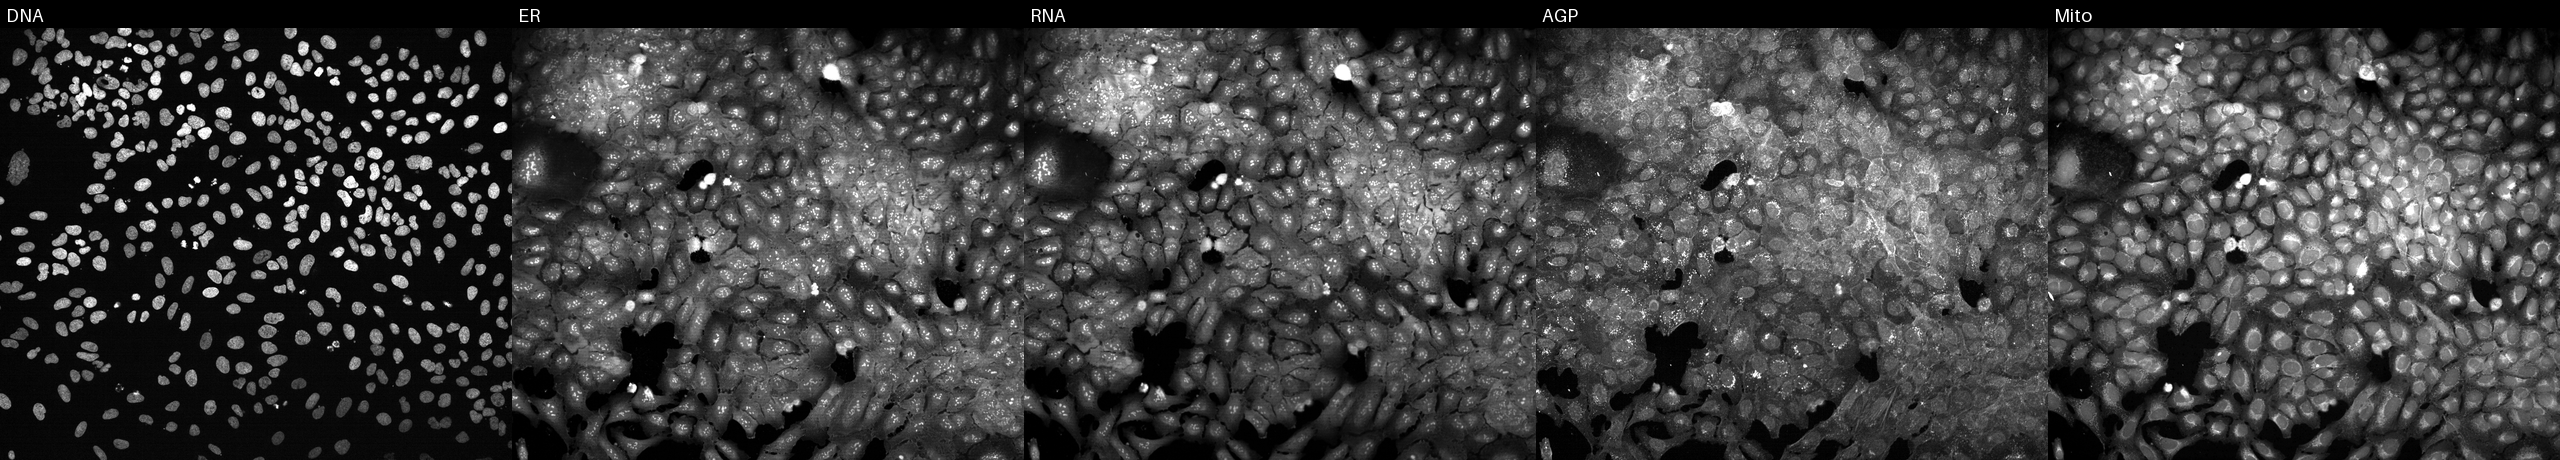
This image strip shows the five Cell Painting channels for a single field of U2OS cells with SGMS1 knocked out by CRISPR (JUMP id JCP2022_806309). The five panels, left to right, show DNA (nuclei); ER (endoplasmic reticulum); RNA (nucleoli and cytoplasmic RNA); AGP (actin cytoskeleton, Golgi, and plasma membrane); Mito (mitochondria). Source 13, plate CP-CC9-R1-01, well N07.